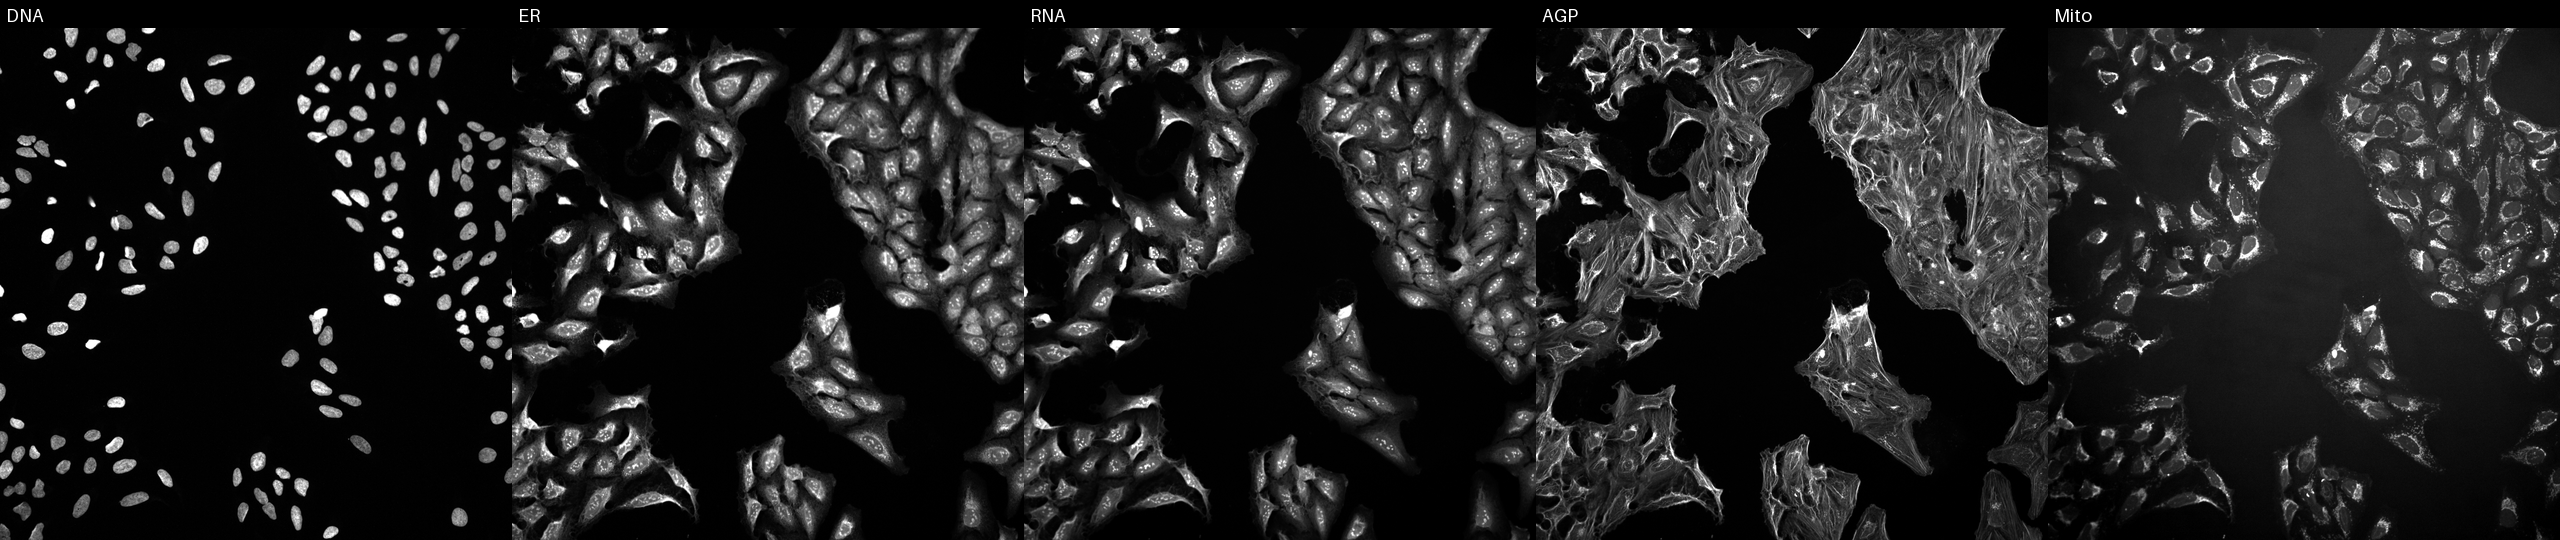
High-content fluorescence microscopy (Cell Painting). Cell line: U2OS. Perturbation: exposed to DMSO alone as a negative control. From left to right: DNA, ER, RNA, AGP, and Mito.